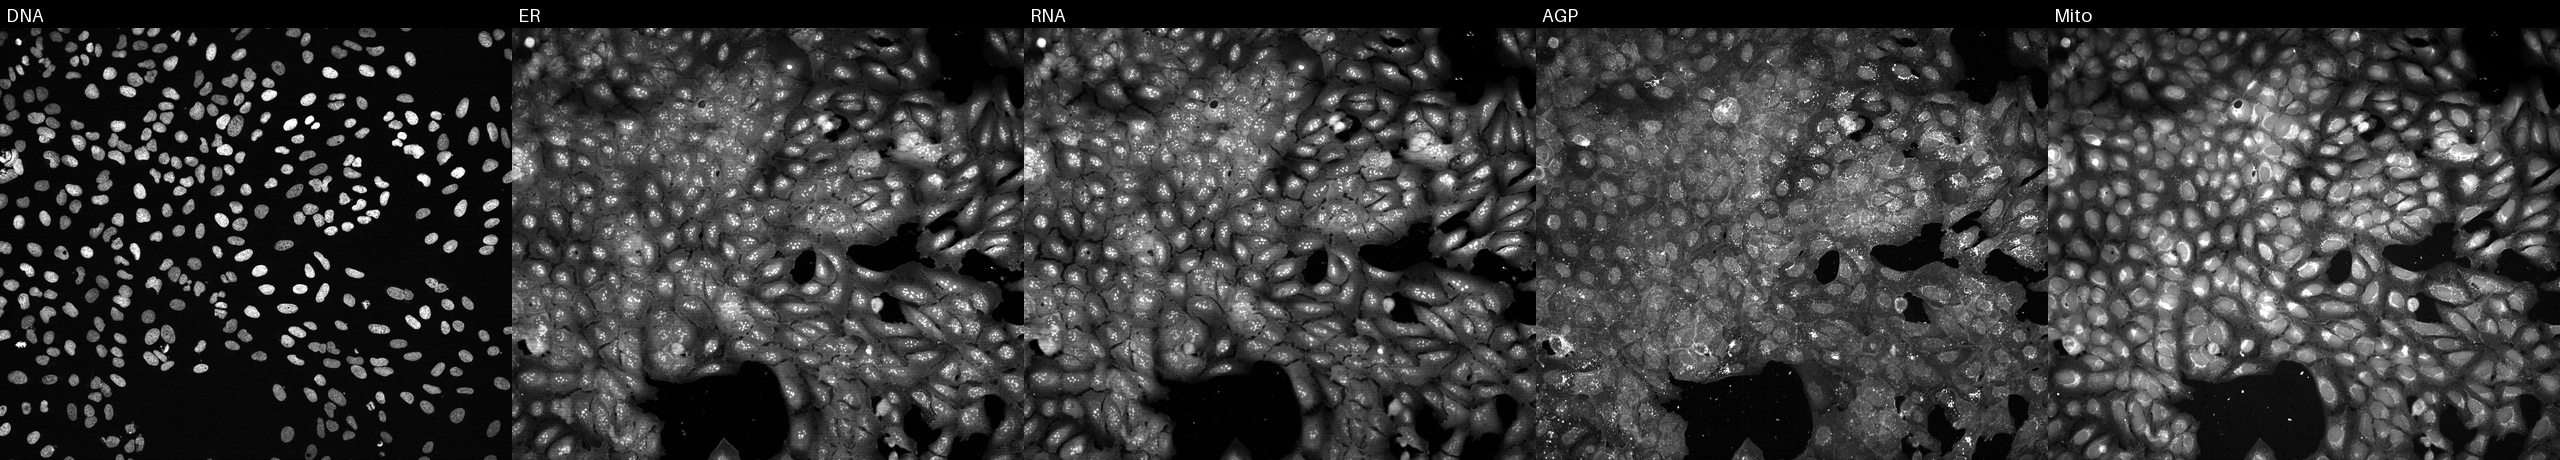
U2OS cells, Cell Painting assay, CRISPR-edited to disrupt ASGR1. Panels show, left to right, DNA (nuclei); ER (endoplasmic reticulum); RNA (nucleoli and cytoplasmic RNA); AGP (actin cytoskeleton, Golgi, and plasma membrane); Mito (mitochondria). Each panel is percentile-stretched 16-bit fluorescence.